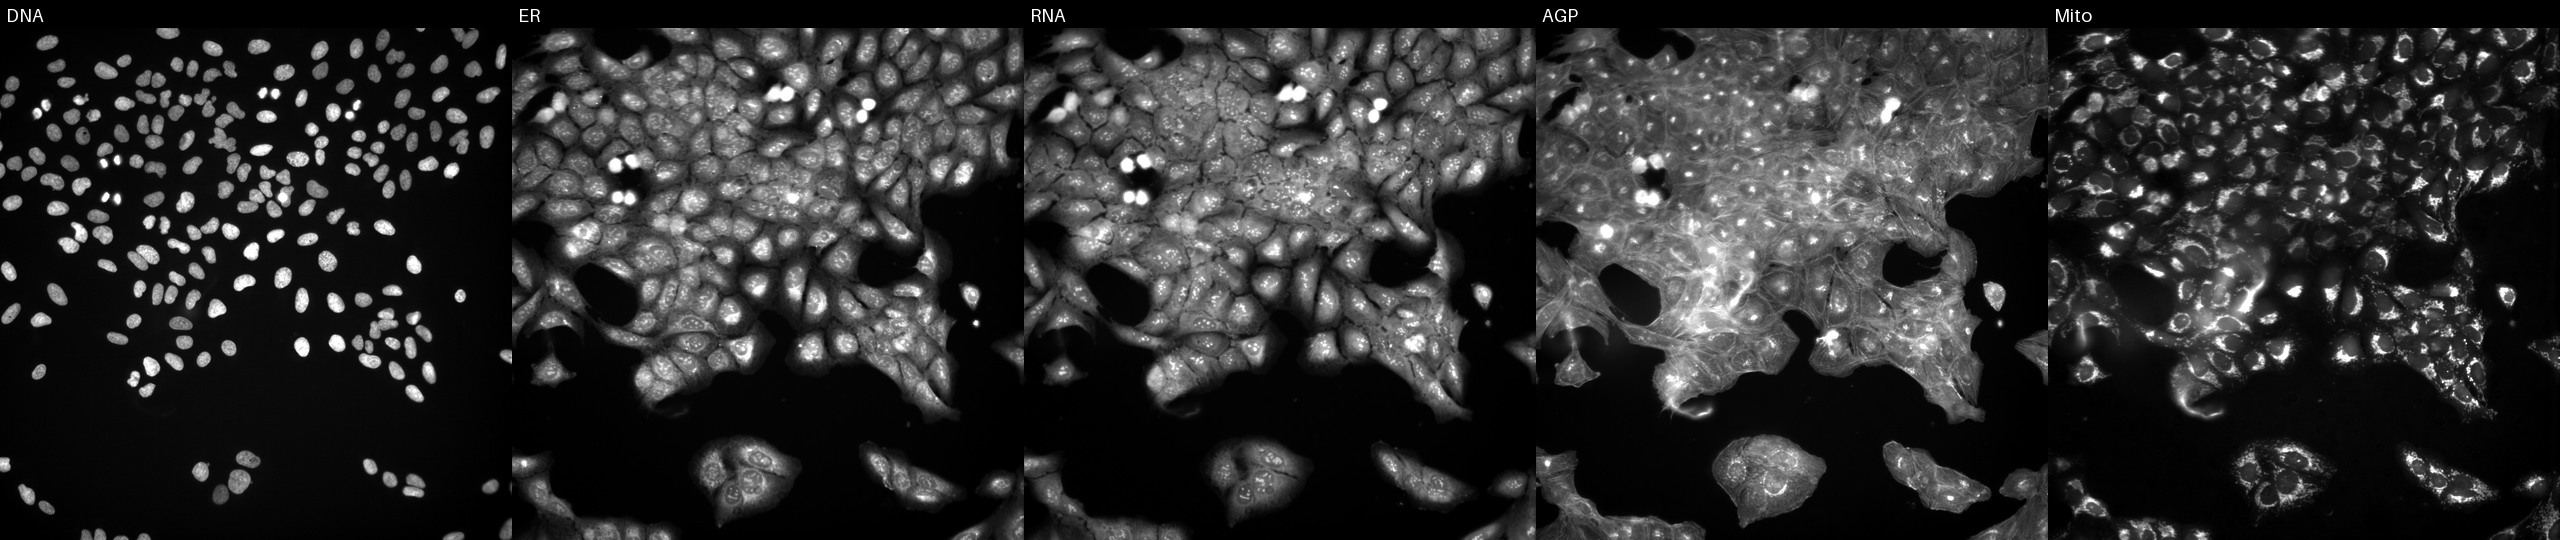
Channels (left→right): DNA (nuclei); ER (endoplasmic reticulum); RNA (nucleoli and cytoplasmic RNA); AGP (actin cytoskeleton, Golgi, and plasma membrane); Mito (mitochondria). U2OS osteosarcoma cells exposed to DMSO alone as a negative control. Cell Painting assay, JUMP-CP dataset. Source 3, plate JCPQC051, well J04.